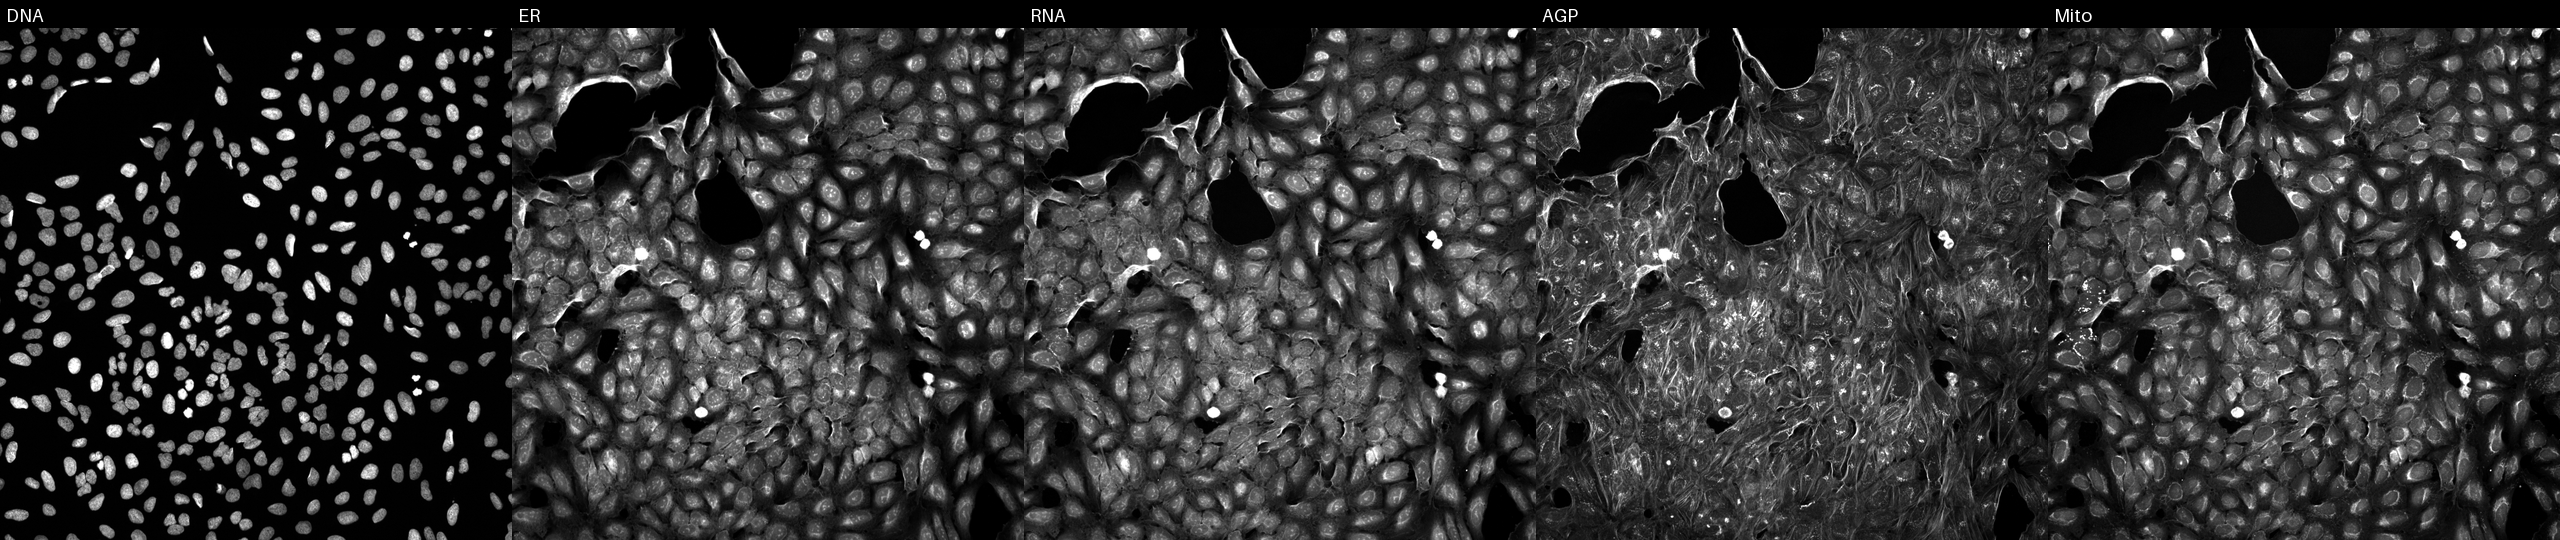
U2OS cells, Cell Painting assay, perturbed with a small-molecule compound (InChIKey RPKZORWHFCPURE-UHFFFAOYSA-N) [SMILES: O=C(c1ccccc1OCc1ccc(F)cc1)N1CCn2c(n[nH]c2=O)C1]. From left to right: DNA, ER, RNA, AGP, and Mito. Each panel is percentile-stretched 16-bit fluorescence. Source 5, plate APTJUM106, well O11.